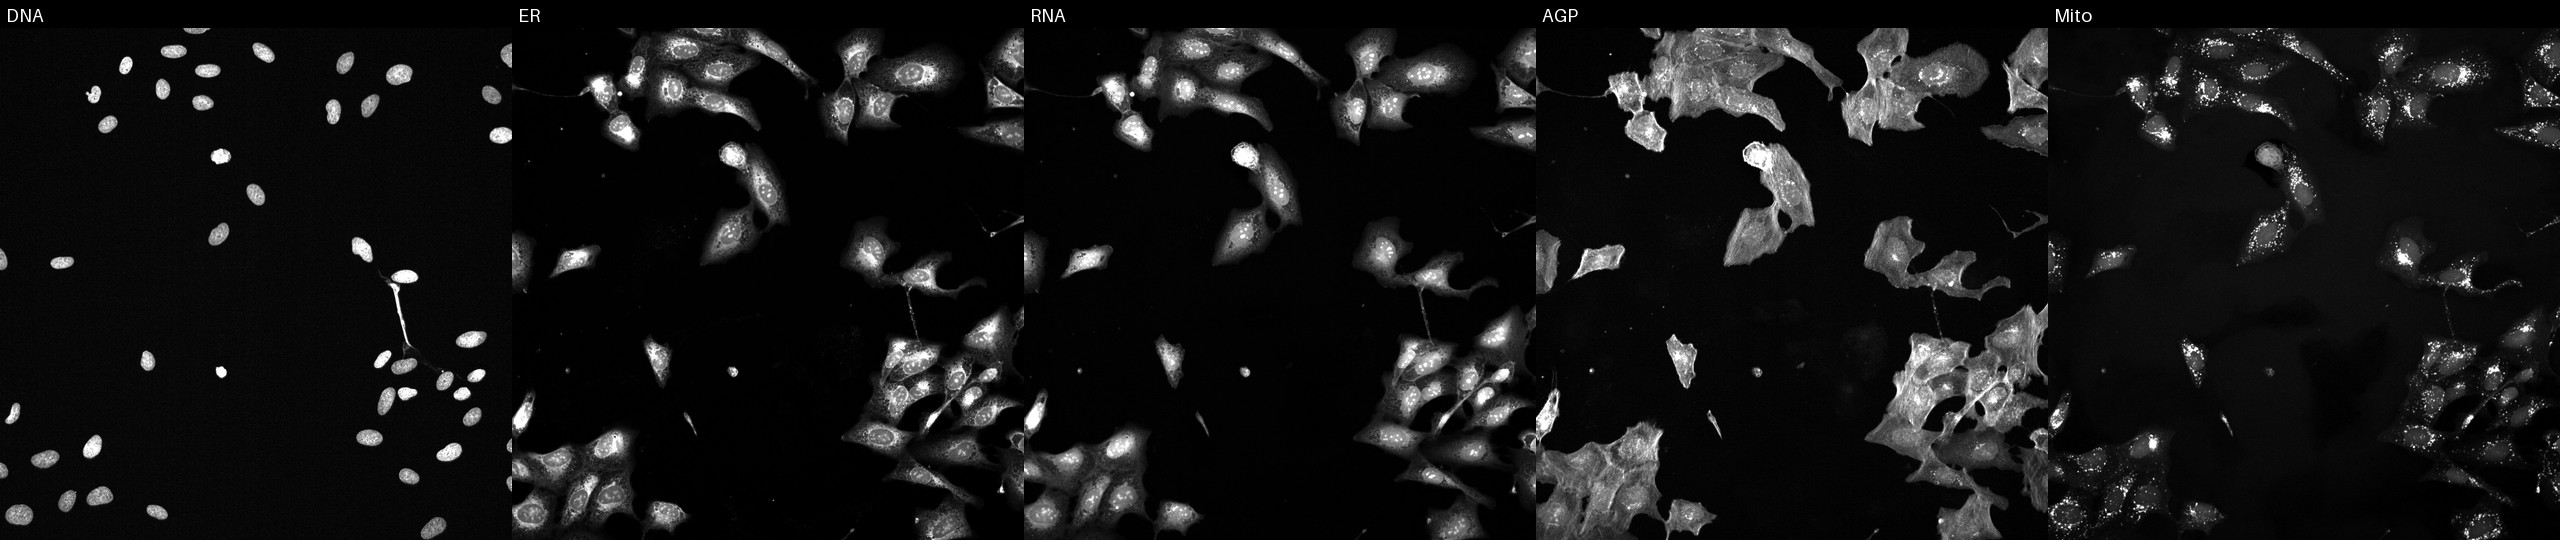
The five panels, left to right, show DNA, ER, RNA, AGP, and Mito. U2OS osteosarcoma cells exposed to a small-molecule compound (InChIKey QNRODODTMXCRKU-UHFFFAOYSA-N) (JUMP id JCP2022_074702). Cell Painting assay, JUMP-CP dataset. Source 6, plate 110000293093, well O13.